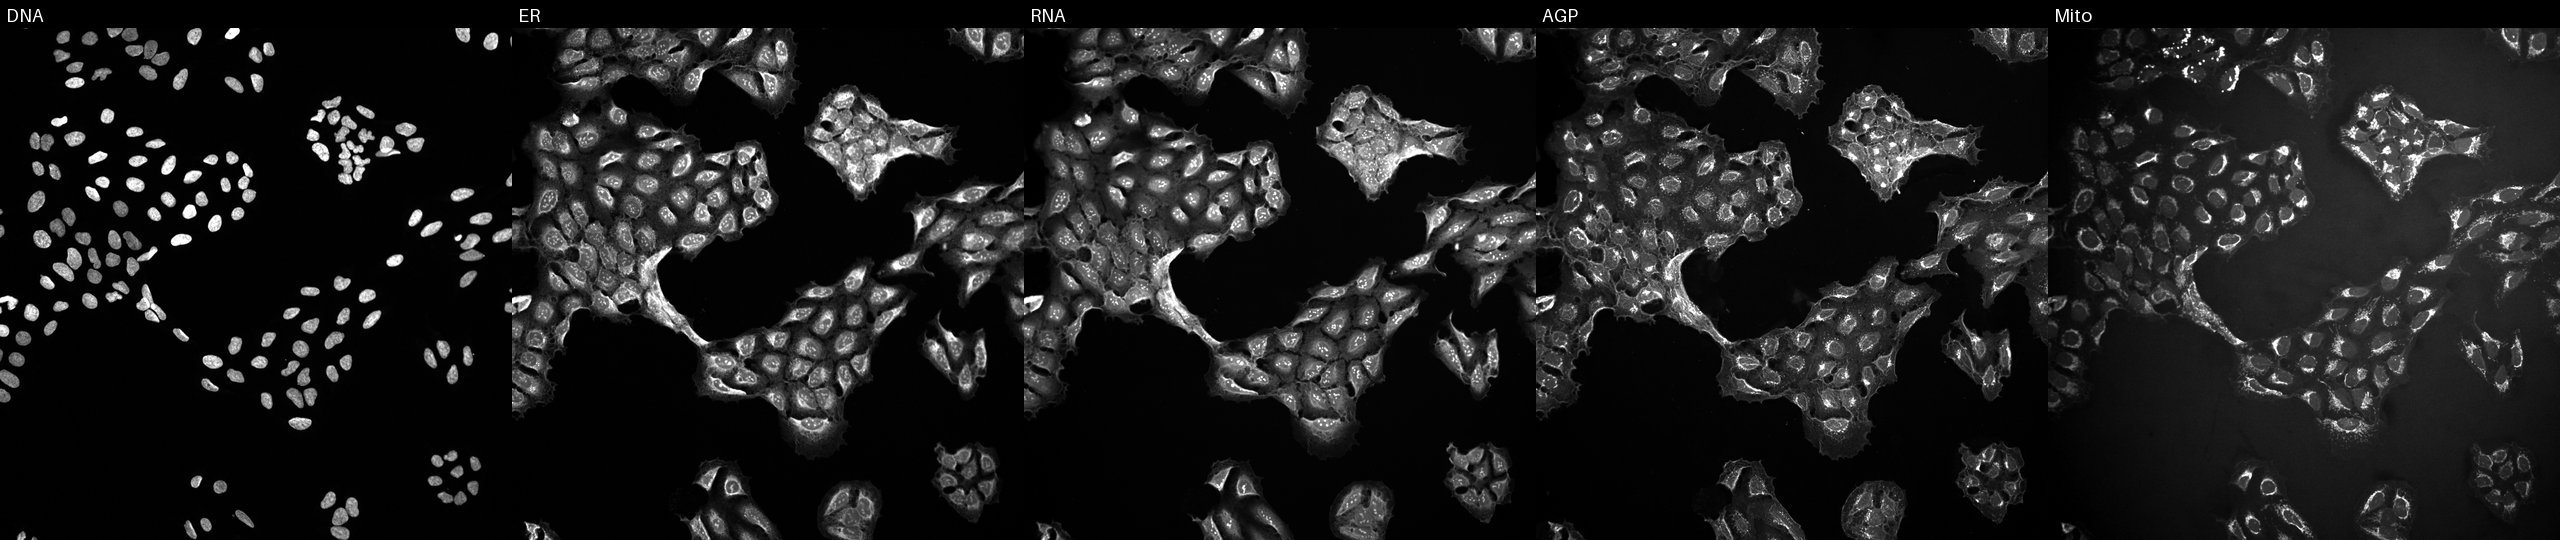
Panels show, left to right, DNA (nuclei); ER (endoplasmic reticulum); RNA (nucleoli and cytoplasmic RNA); AGP (actin cytoskeleton, Golgi, and plasma membrane); Mito (mitochondria). U2OS osteosarcoma cells exposed to a small-molecule compound (InChIKey VHOGYURTWQBHIL-UHFFFAOYSA-N) (JUMP id JCP2022_094002). Cell Painting assay, JUMP-CP dataset.